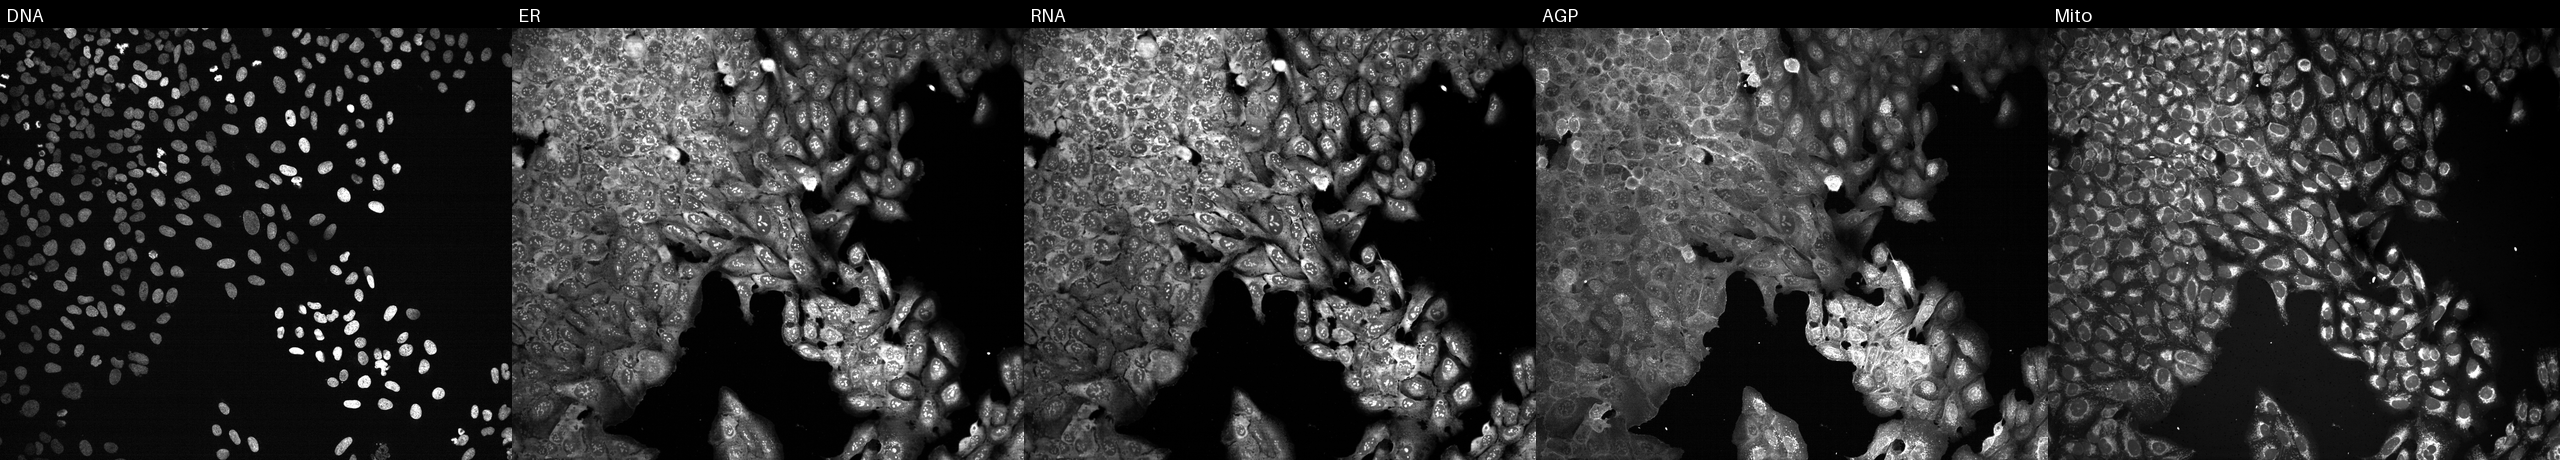
Five-channel Cell Painting image of U2OS cells following CRISPR knockout of ABHD17A. From left to right: DNA, ER, RNA, AGP, and Mito.